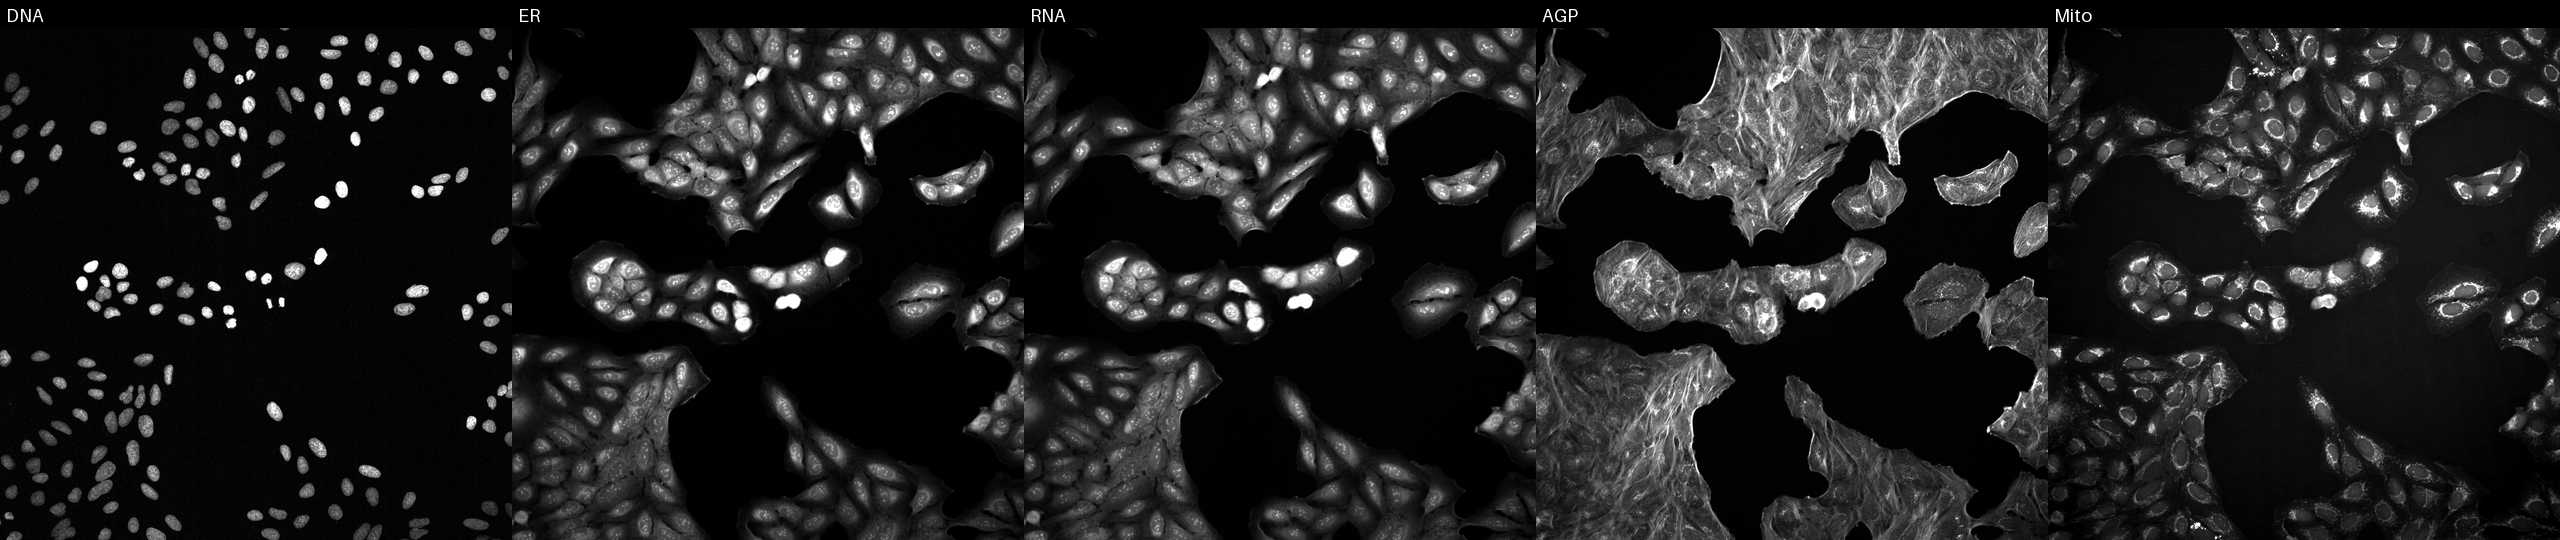
This image strip shows the five Cell Painting channels for a single field of U2OS cells with an unidentified perturbation (not annotated in JUMP metadata). Channels (left→right): Hoechst 33342, concanavalin A, SYTO 14, phalloidin and WGA, MitoTracker.